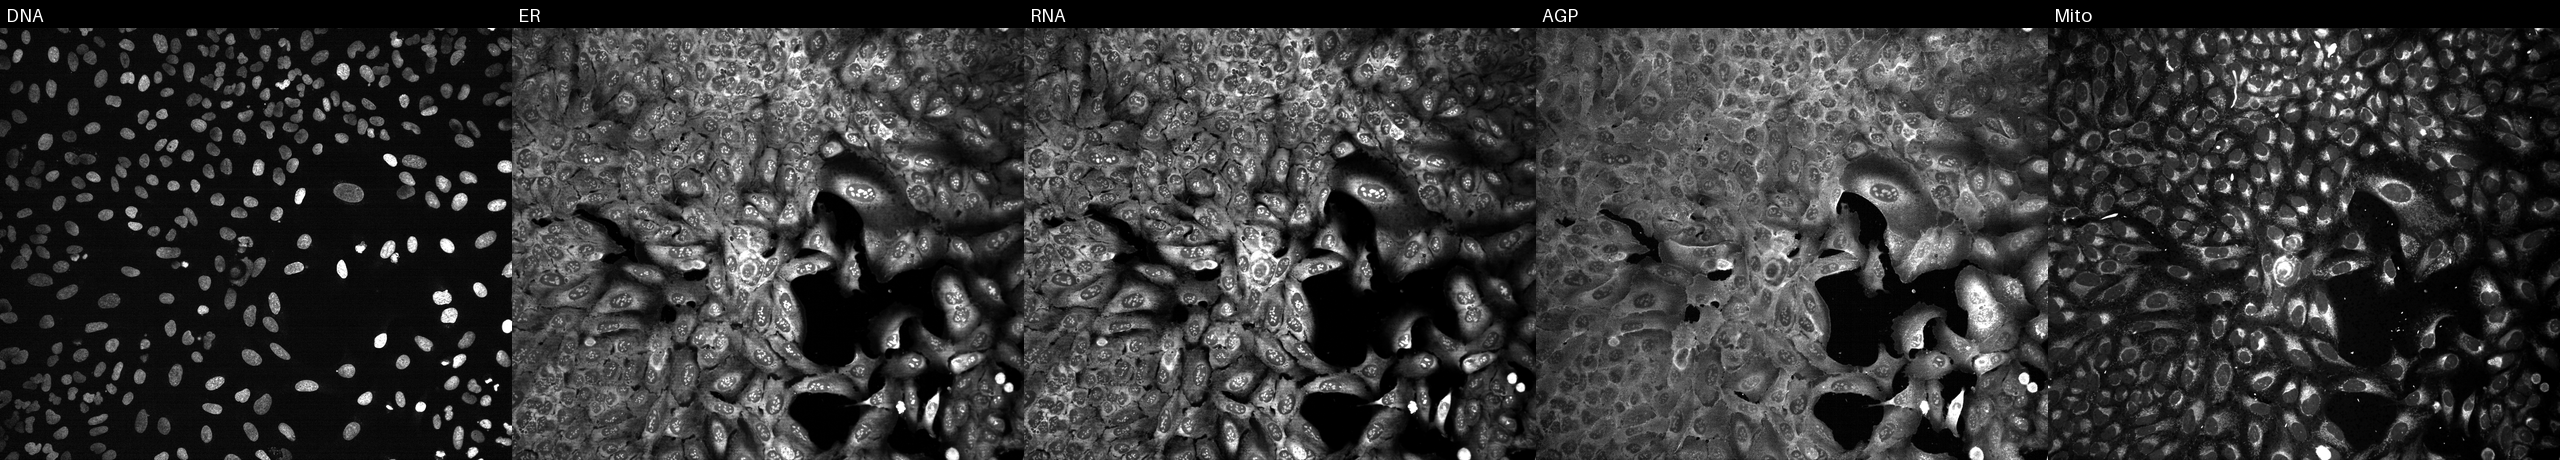
Five-channel Cell Painting image of U2OS cells with POLE knocked out by CRISPR (JUMP id JCP2022_805327). From left to right: Hoechst 33342, concanavalin A, SYTO 14, phalloidin and WGA, MitoTracker. Source 13, plate CP-CC9-R3-01, well C05.